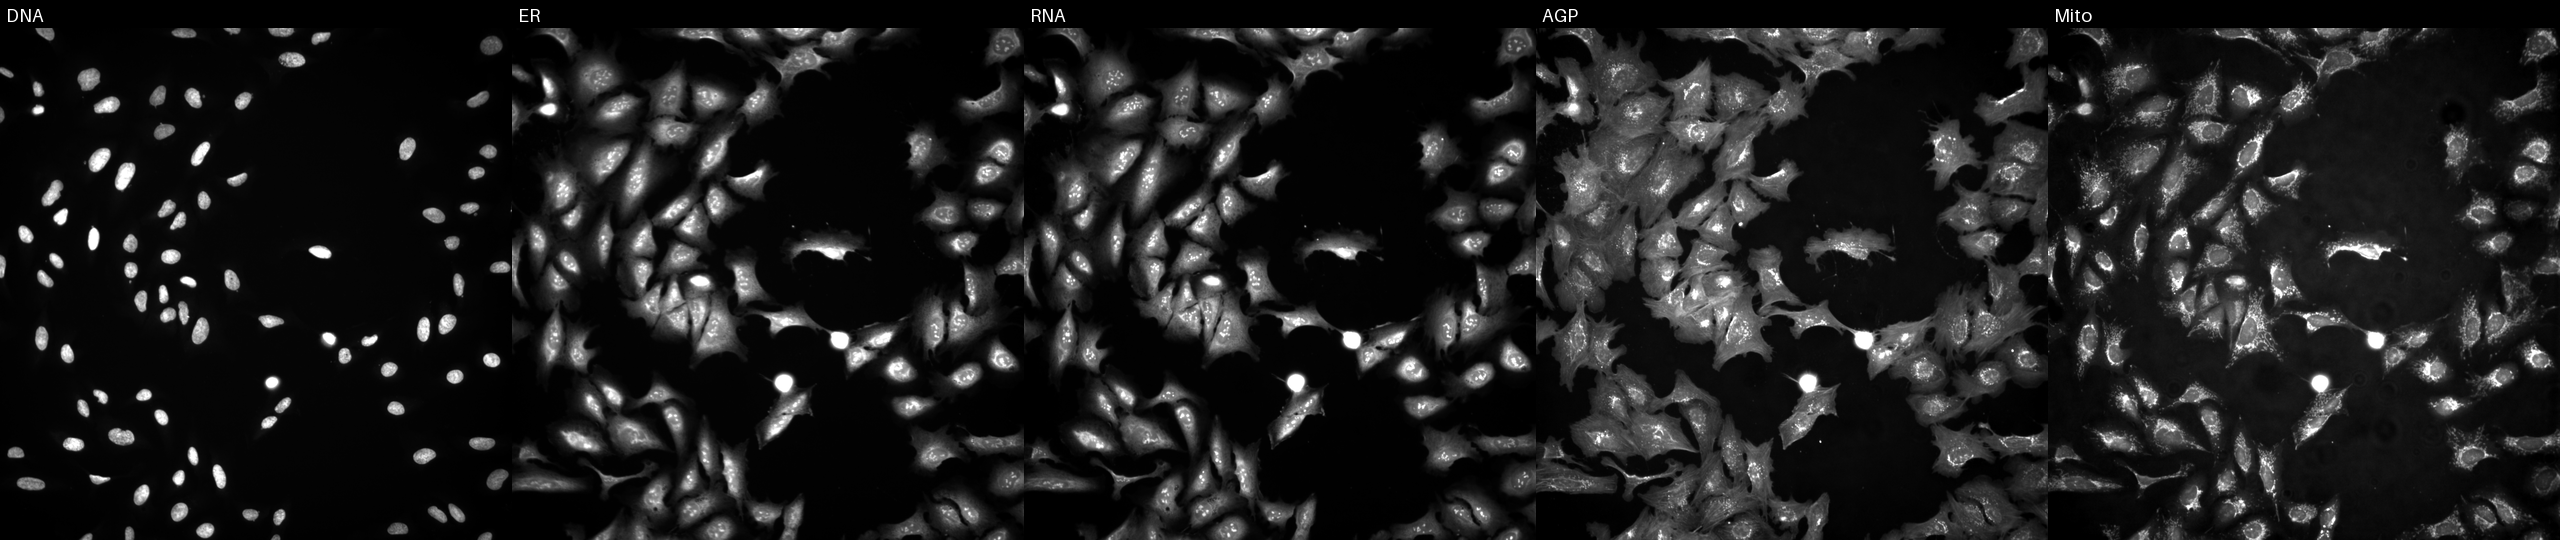
Five-channel Cell Painting image of U2OS cells overexpressing POMK via ORF transduction (JUMP id JCP2022_914199). From left to right: DNA, ER, RNA, AGP, and Mito.